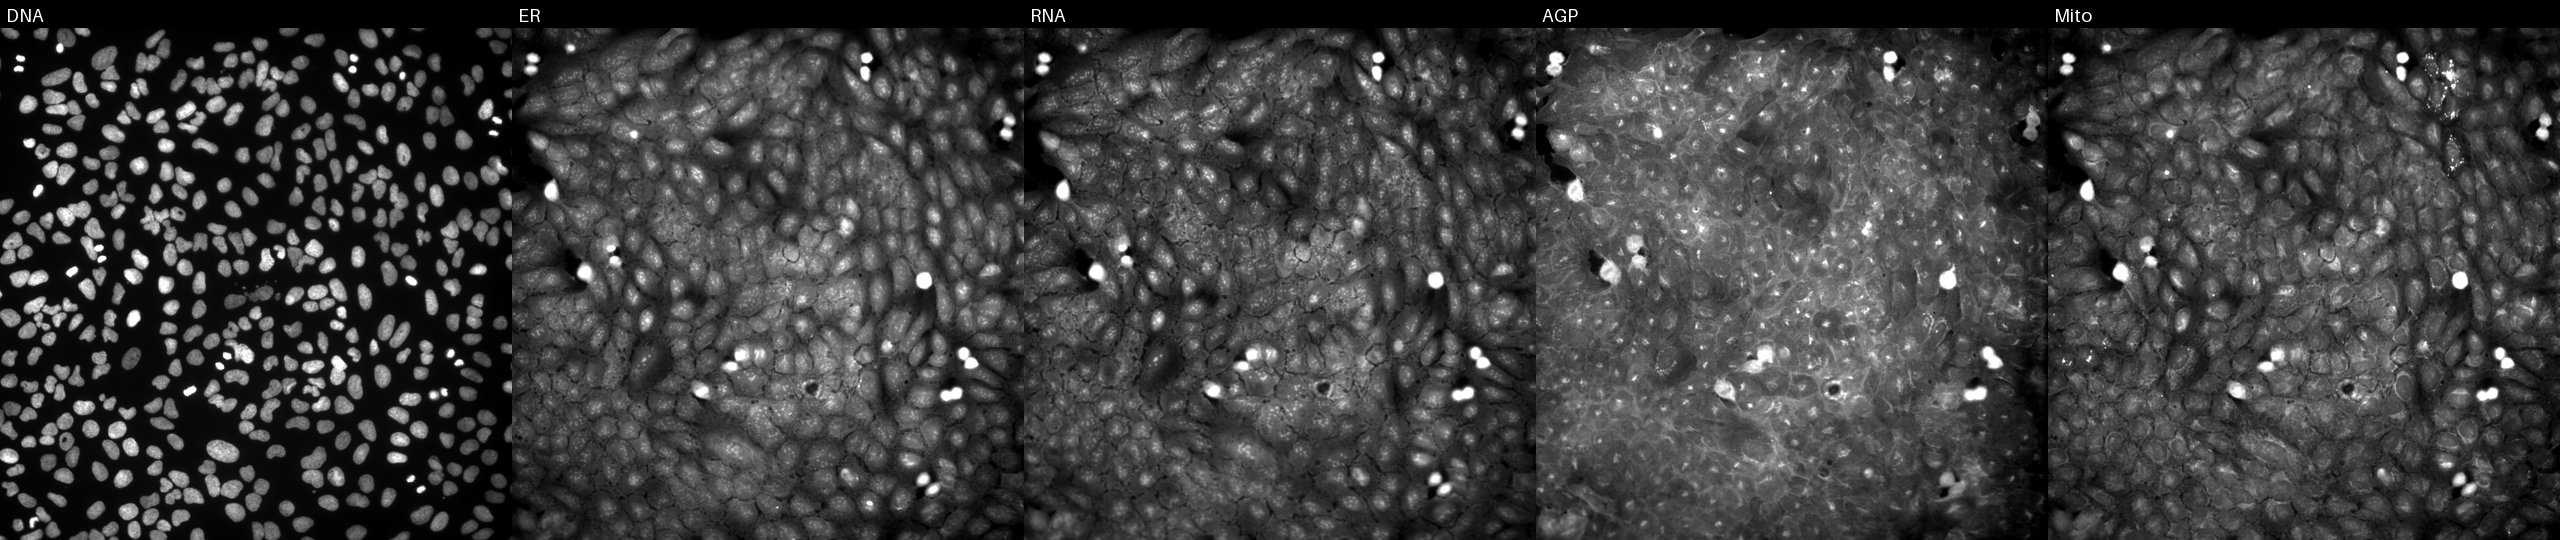
Panels show, left to right, Hoechst 33342, concanavalin A, SYTO 14, phalloidin and WGA, MitoTracker. U2OS osteosarcoma cells exposed to DMSO alone as a negative control (JUMP id JCP2022_033924). Cell Painting assay, JUMP-CP dataset.